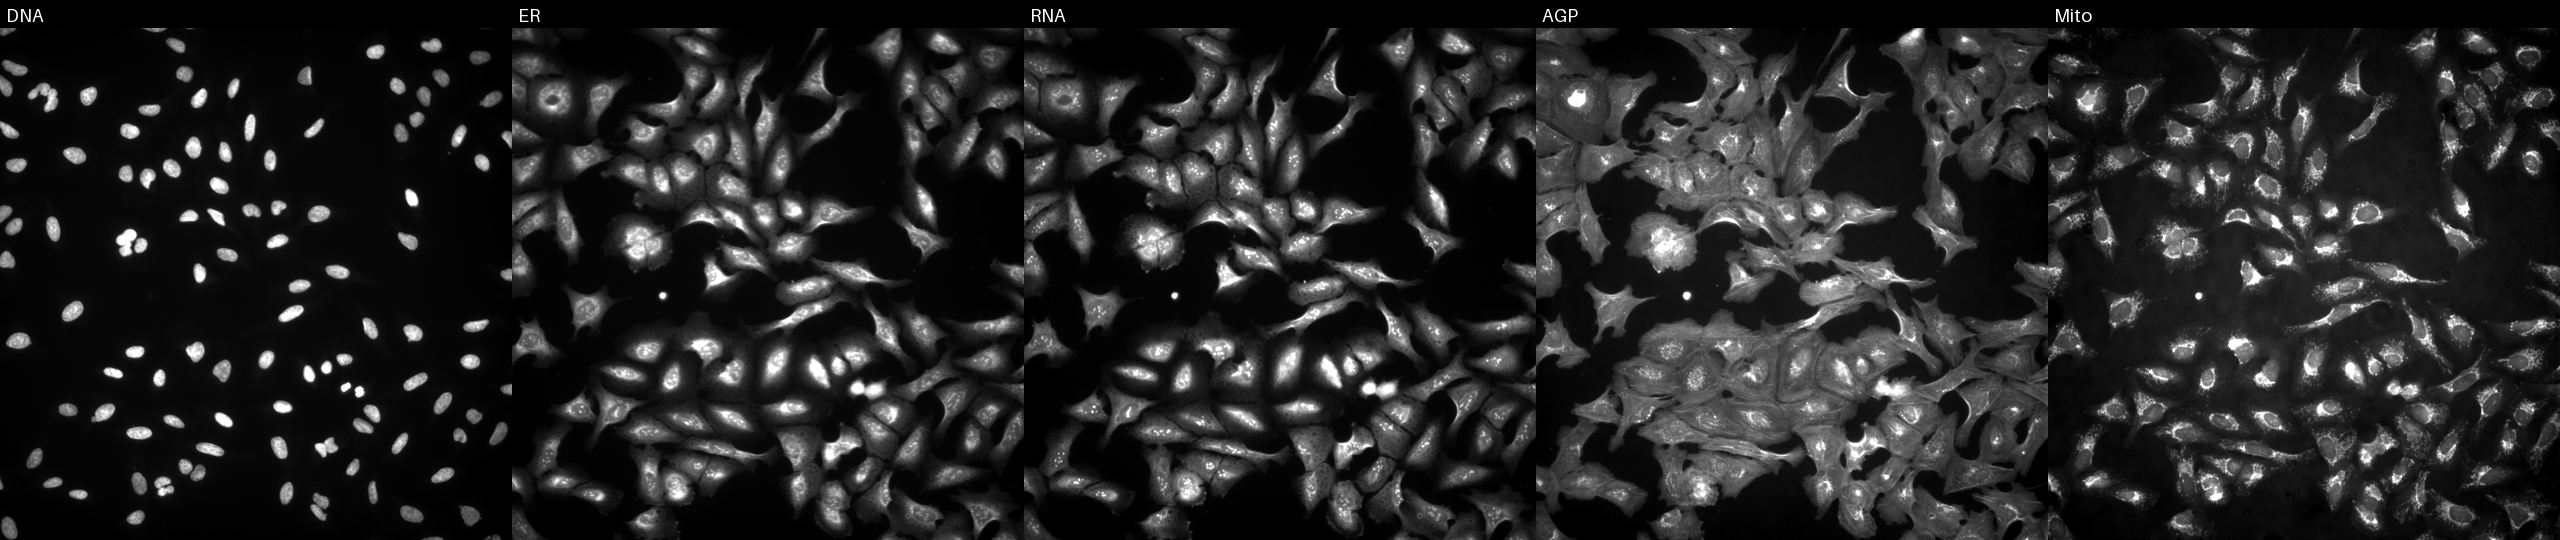
This image strip shows the five Cell Painting channels for a single field of U2OS cells with MFAP5 overexpressed (ORF) (JUMP id JCP2022_901734). Panels show, left to right, Hoechst 33342, concanavalin A, SYTO 14, phalloidin and WGA, MitoTracker. Source 4, plate BR00123509, well J12.